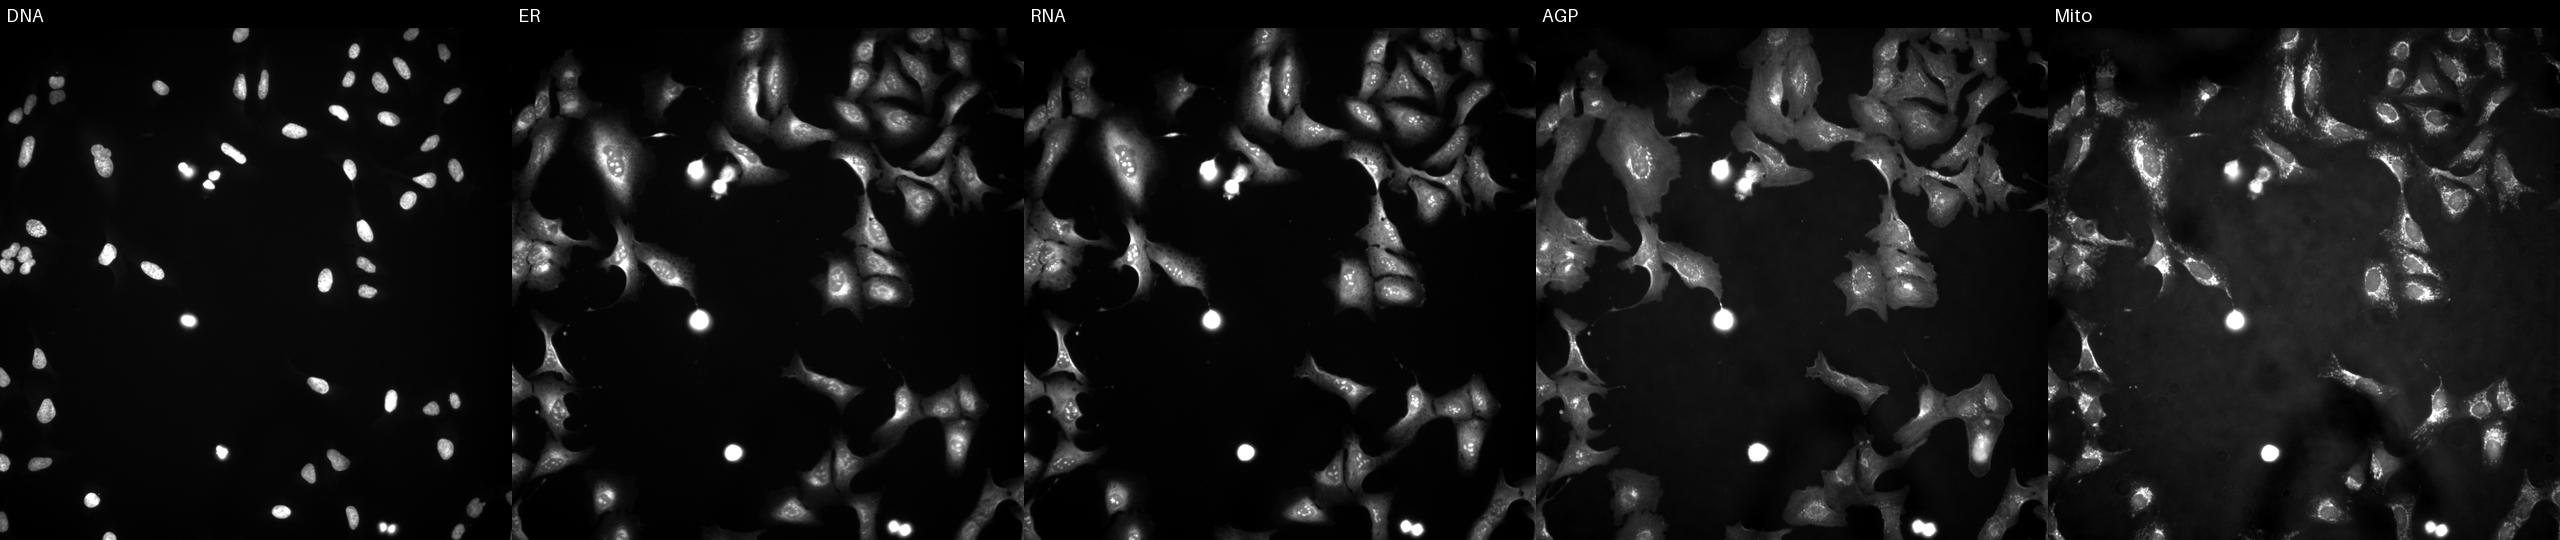
High-content fluorescence microscopy (Cell Painting). Cell line: U2OS. Perturbation: with PSTK overexpressed (ORF). Channels (left→right): Hoechst 33342, concanavalin A, SYTO 14, phalloidin and WGA, MitoTracker. Source 4, plate BR00121543, well L15.